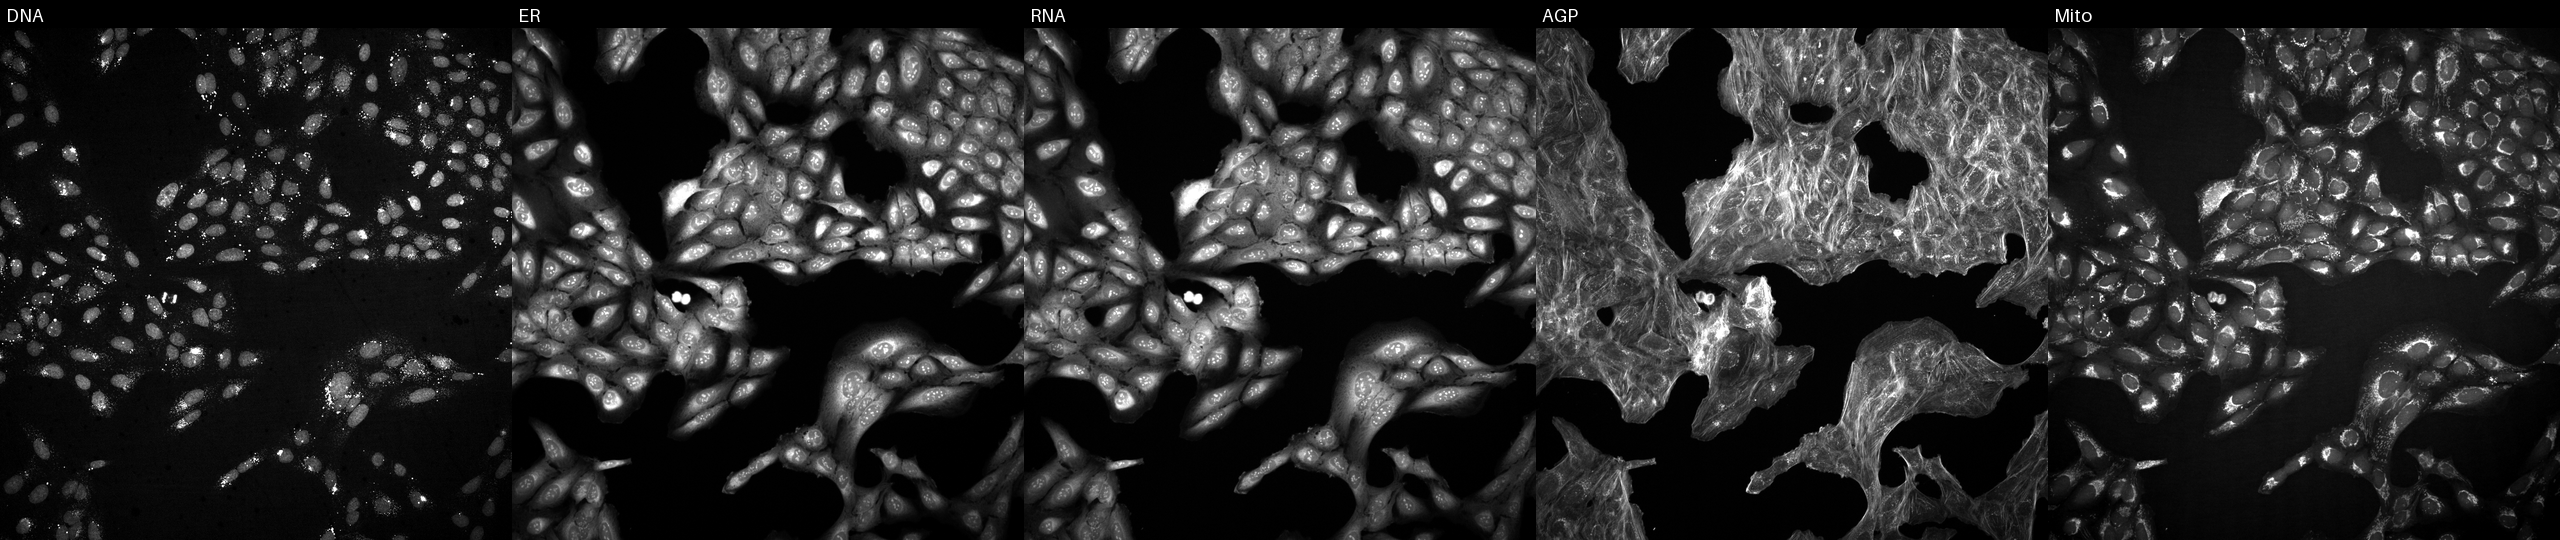
JUMP Cell Painting — COMPOUND plate. U2OS cells exposed to a small-molecule compound (JUMP id JCP2022_053486). The five panels, left to right, show Hoechst 33342, concanavalin A, SYTO 14, phalloidin and WGA, MitoTracker.